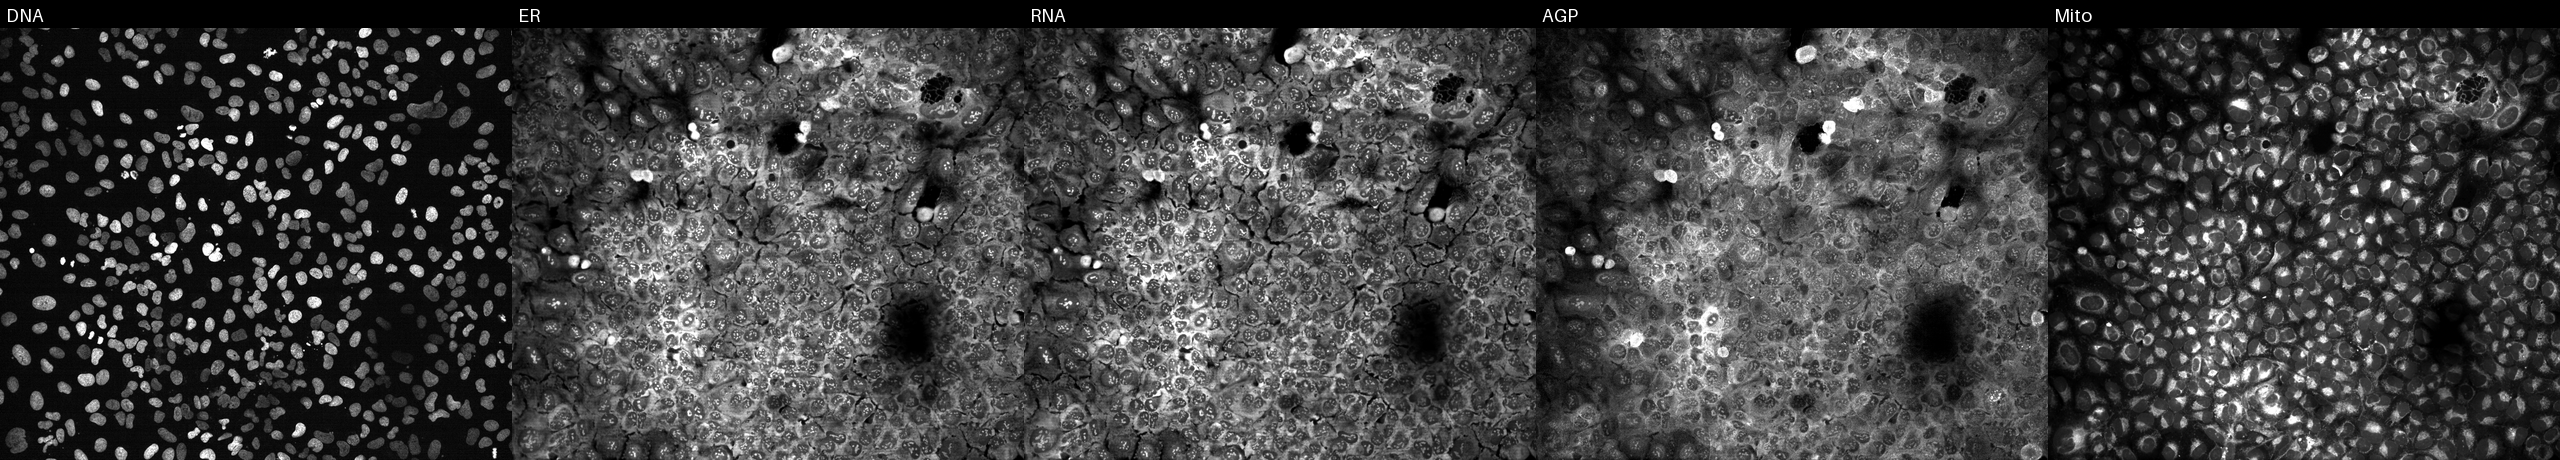
High-content fluorescence microscopy (Cell Painting). Cell line: U2OS. Perturbation: CRISPR-edited to disrupt ELOVL5 (JUMP id JCP2022_802100). From left to right: Hoechst 33342, concanavalin A, SYTO 14, phalloidin and WGA, MitoTracker.